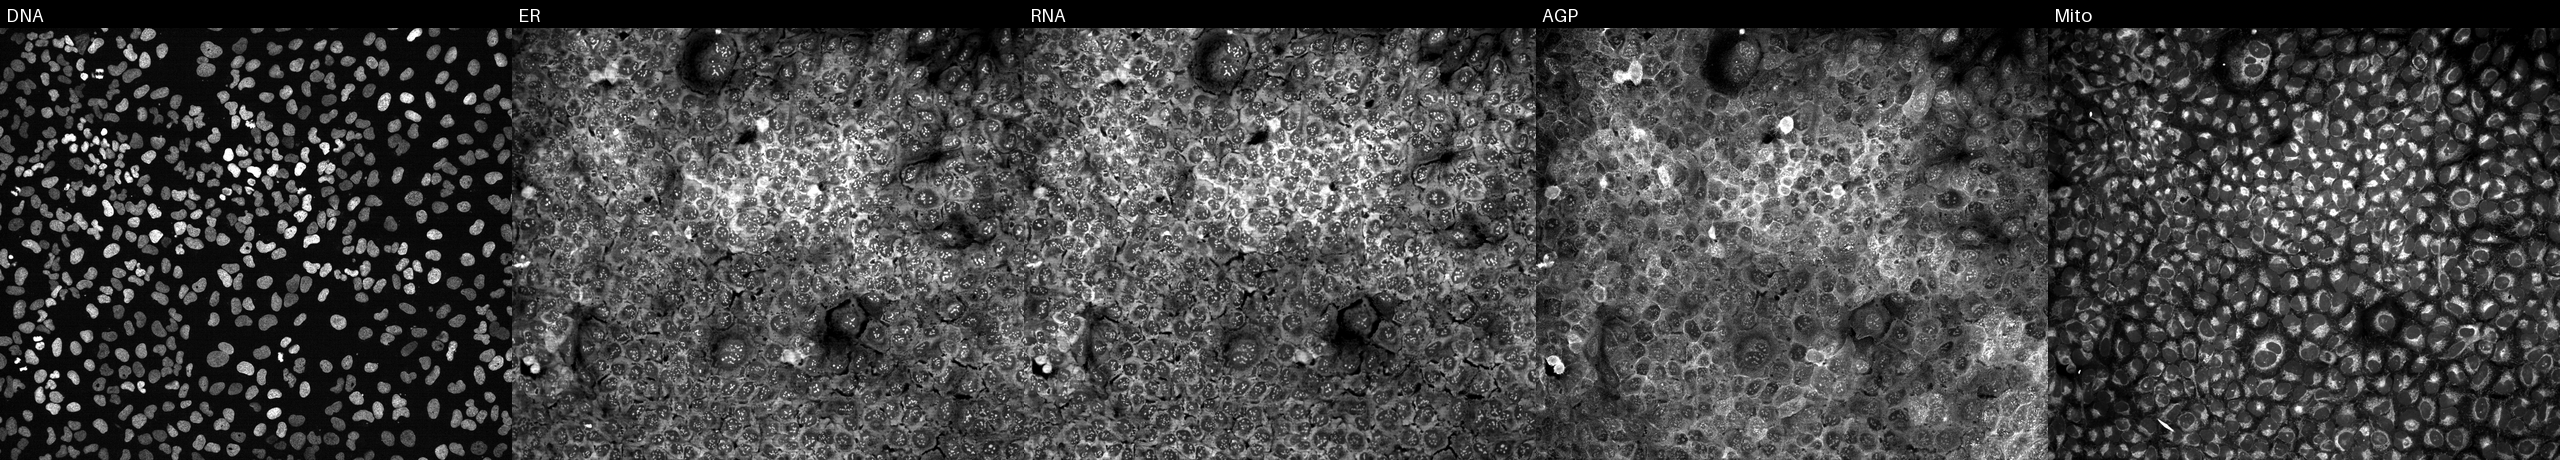
High-content fluorescence microscopy (Cell Painting). Cell line: U2OS. Perturbation: with AASDHPPT knocked out by CRISPR (JUMP id JCP2022_800015). The five panels, left to right, show DNA, ER, RNA, AGP, and Mito. Source 13, plate CP-CC9-R4-04, well J14.